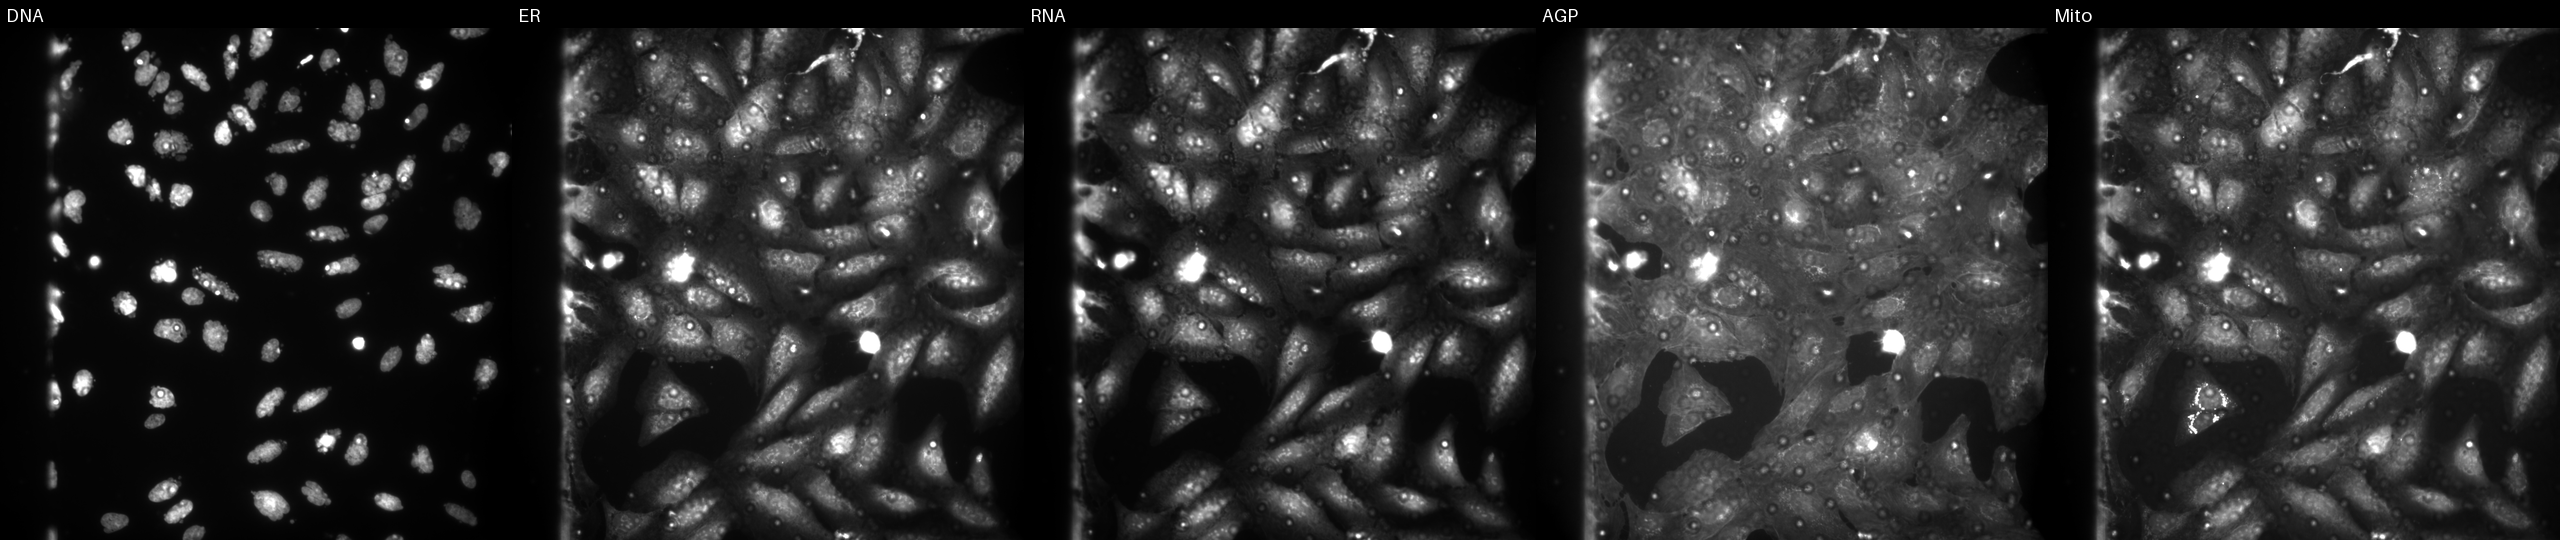
Five-channel Cell Painting image of U2OS cells treated with AMG900 (positive-control compound). The five panels, left to right, show DNA, ER, RNA, AGP, and Mito. Source 9, plate GR00003382, well B01.